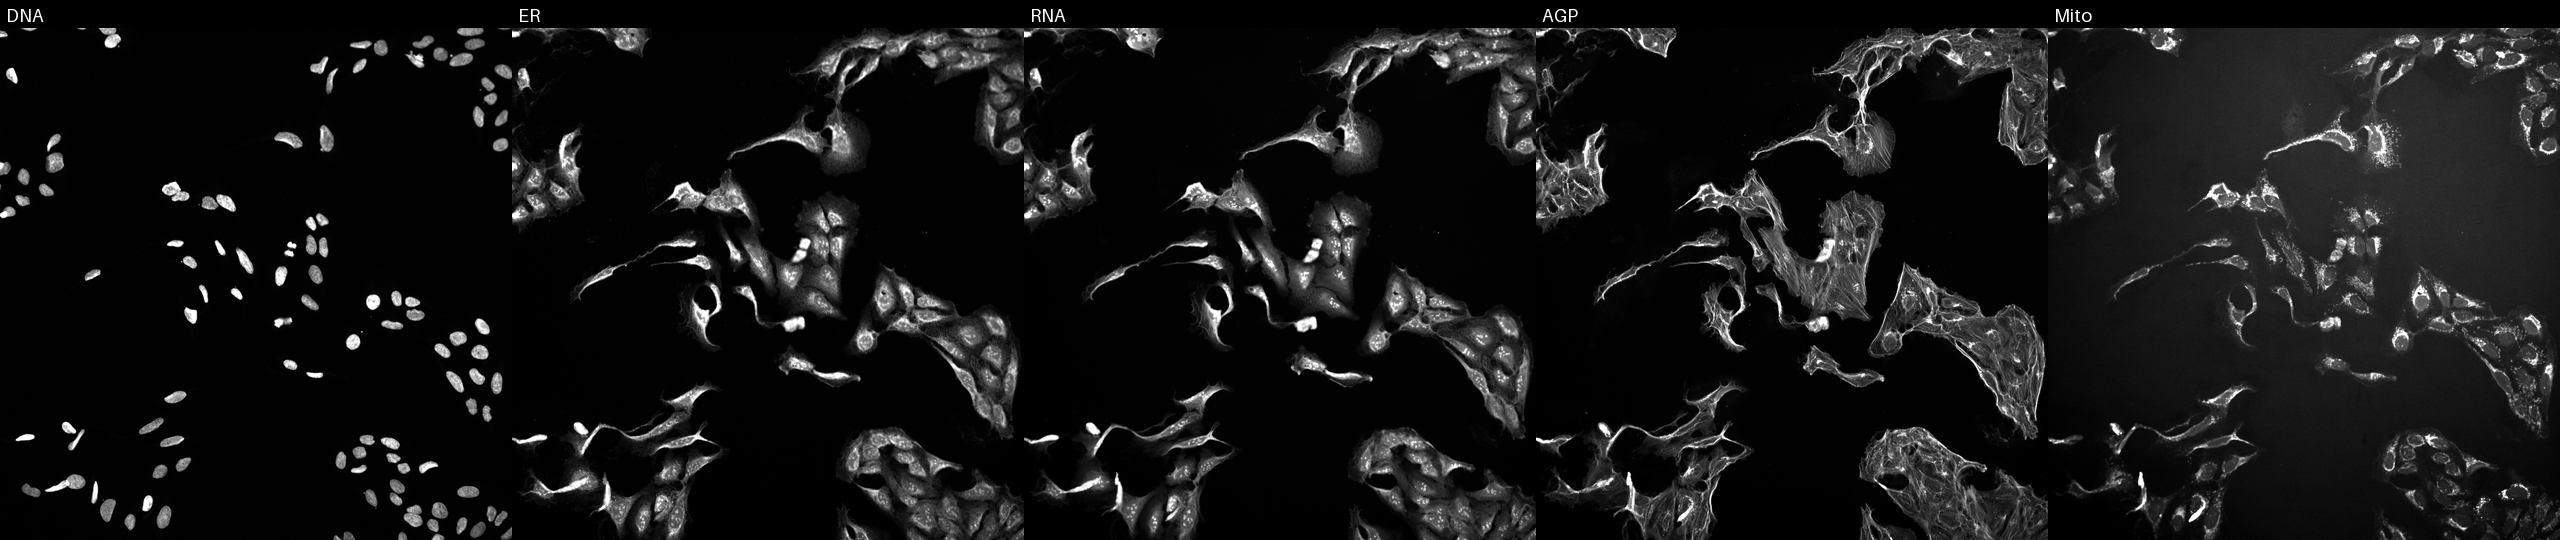
U2OS cells, Cell Painting assay, perturbed with a small-molecule compound (InChIKey IIQUYGWWHIHOCF-UHFFFAOYSA-N) (JUMP id JCP2022_035296). Panels show, left to right, DNA, ER, RNA, AGP, and Mito. Each panel is percentile-stretched 16-bit fluorescence. Source 10, plate Dest210726-160150, well J01.